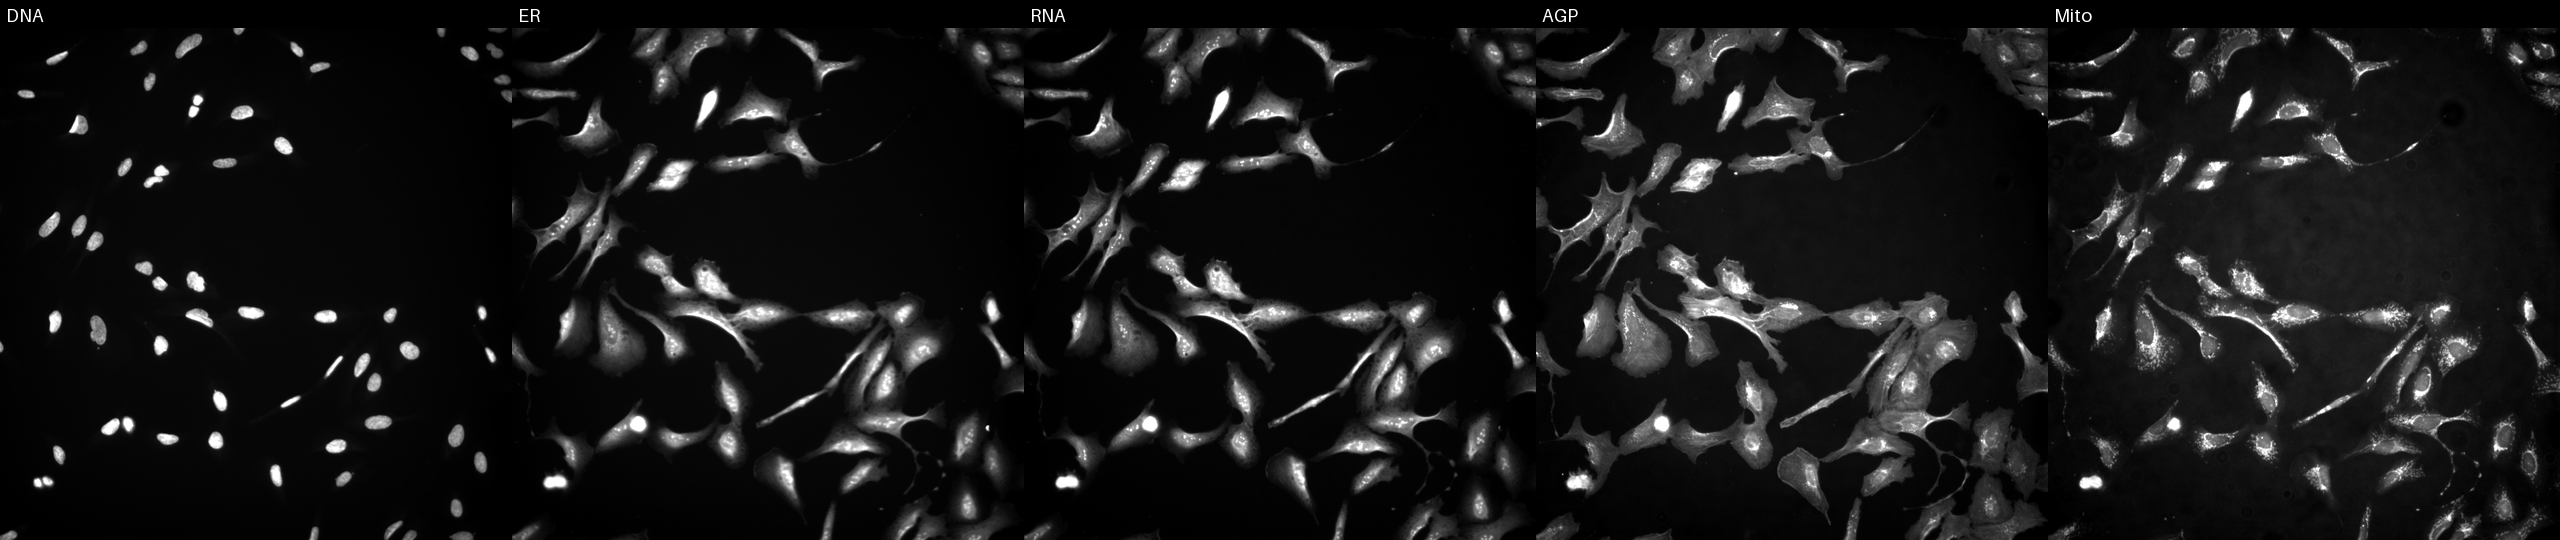
U2OS cells, Cell Painting assay, with DIDO1 overexpressed (ORF). From left to right: Hoechst 33342, concanavalin A, SYTO 14, phalloidin and WGA, MitoTracker. Each panel is percentile-stretched 16-bit fluorescence.